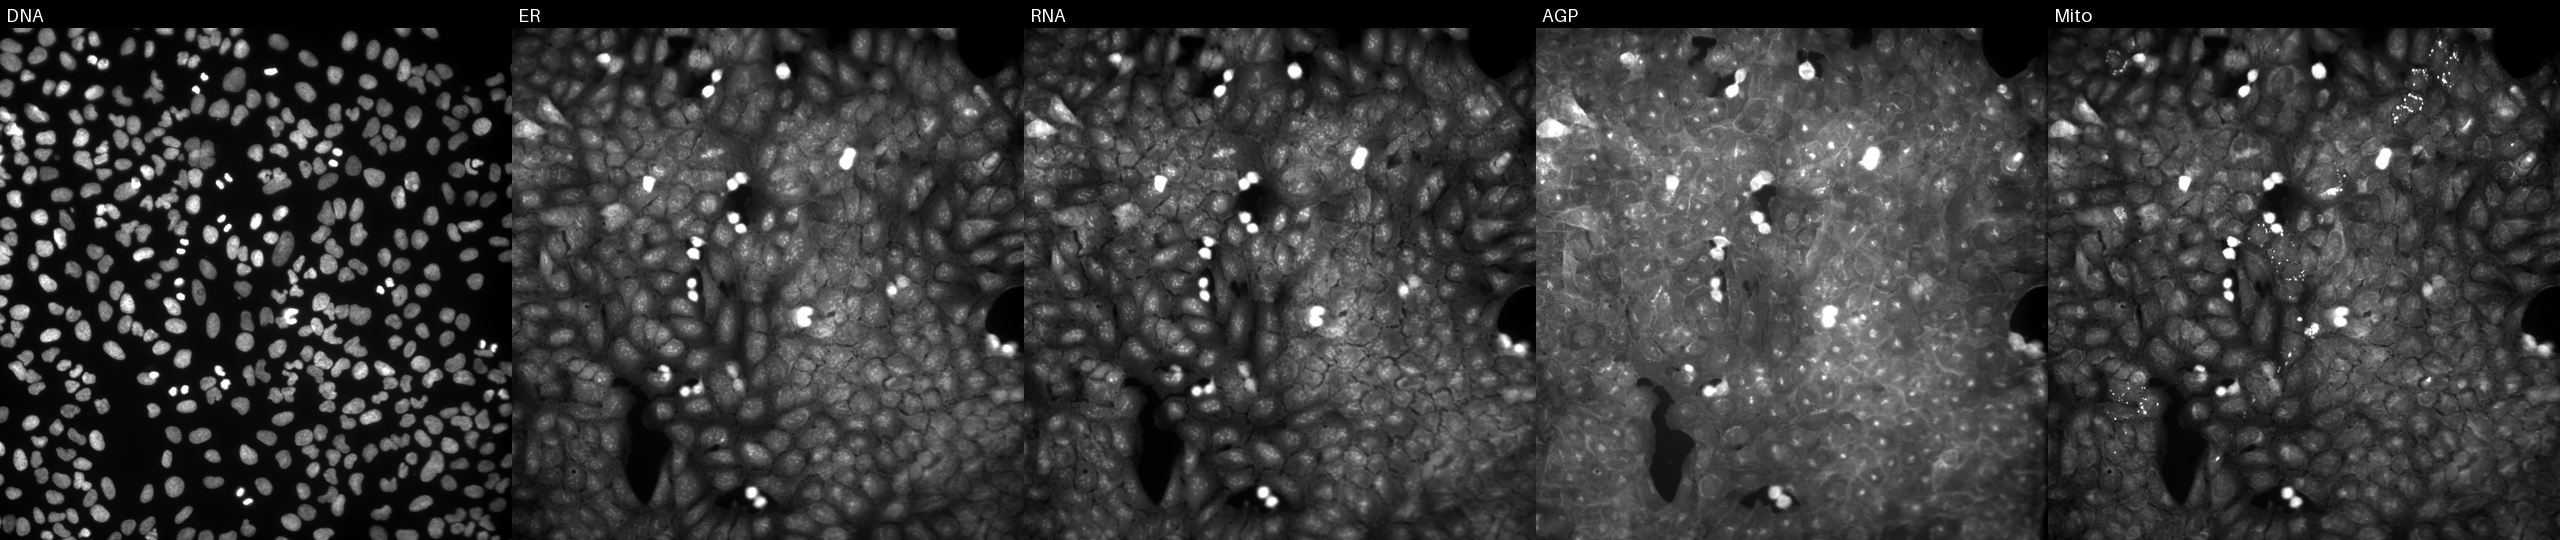
High-content fluorescence microscopy (Cell Painting). Cell line: U2OS. Perturbation: exposed to a small-molecule compound (InChIKey JNFIJENQNVTMLK-UHFFFAOYSA-N) [SMILES: O=C(c1ccc(Br)o1)N1CCN(c2ccc([N+](=O)[O-])cc2)CC1] (JUMP id JCP2022_040881). Panels show, left to right, Hoechst 33342, concanavalin A, SYTO 14, phalloidin and WGA, MitoTracker.